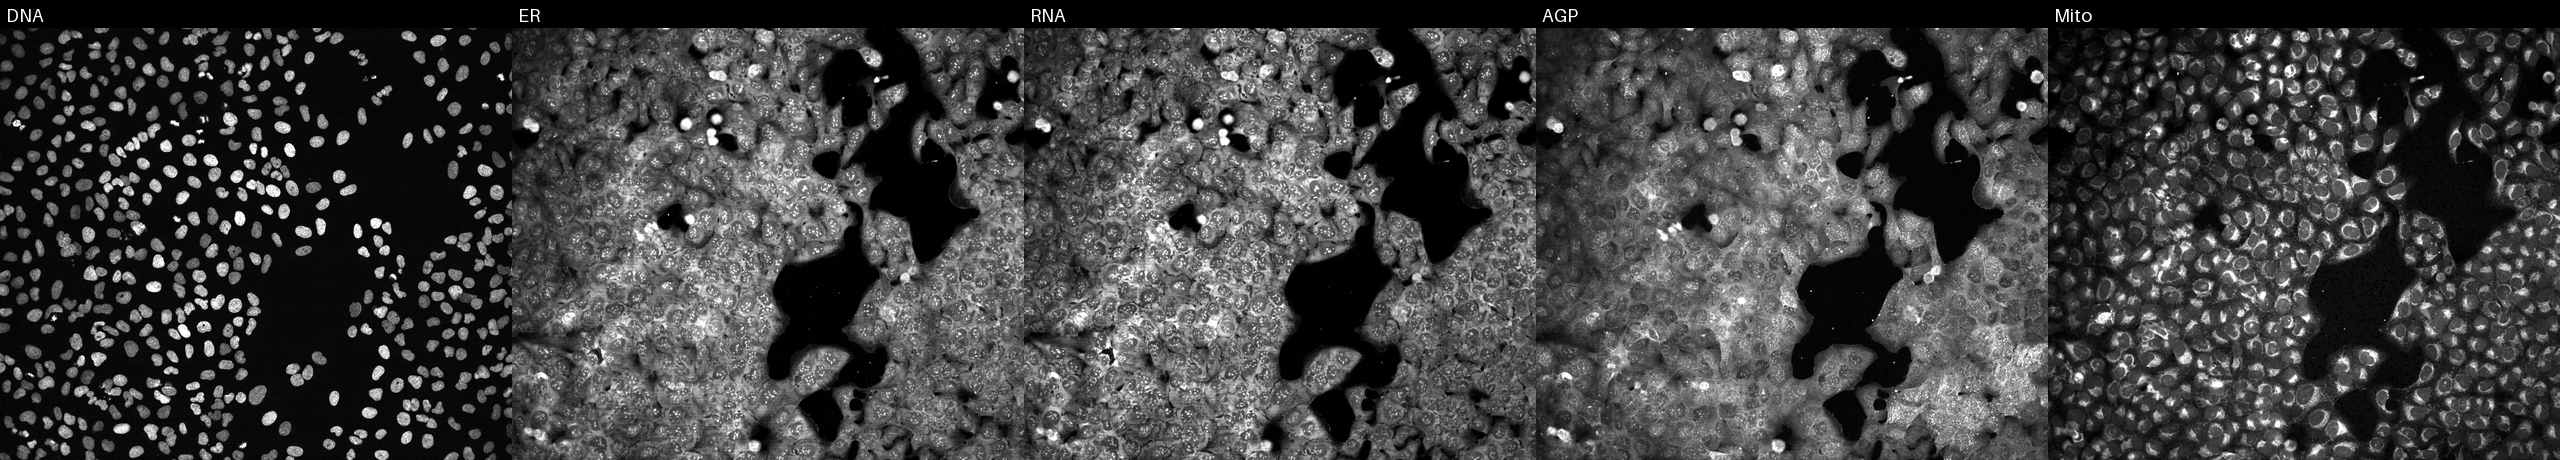
JUMP Cell Painting — CRISPR plate. U2OS cells exposed to the positive-control compound NVS-PAK1-1 (JUMP id JCP2022_064022). The five panels, left to right, show DNA (nuclei); ER (endoplasmic reticulum); RNA (nucleoli and cytoplasmic RNA); AGP (actin cytoskeleton, Golgi, and plasma membrane); Mito (mitochondria).